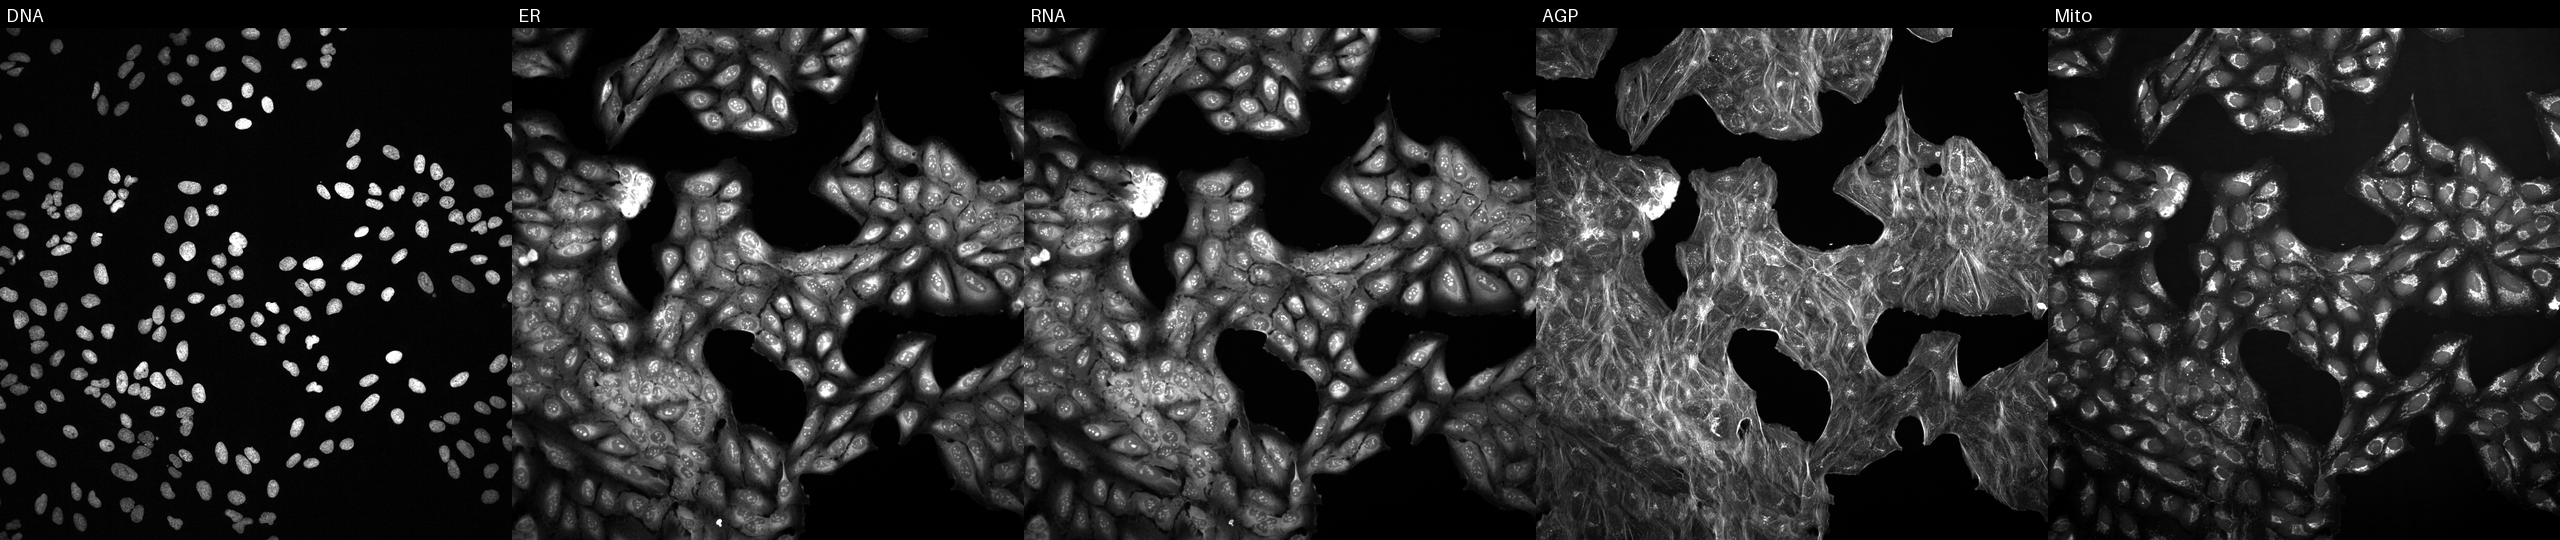
From left to right: DNA (nuclei); ER (endoplasmic reticulum); RNA (nucleoli and cytoplasmic RNA); AGP (actin cytoskeleton, Golgi, and plasma membrane); Mito (mitochondria). U2OS osteosarcoma cells treated with a small-molecule compound (InChIKey UGYXPZQILZRKJJ-UHFFFAOYSA-N) (JUMP id JCP2022_089172). Cell Painting assay, JUMP-CP dataset. Source 2, plate 1053597936, well D23.